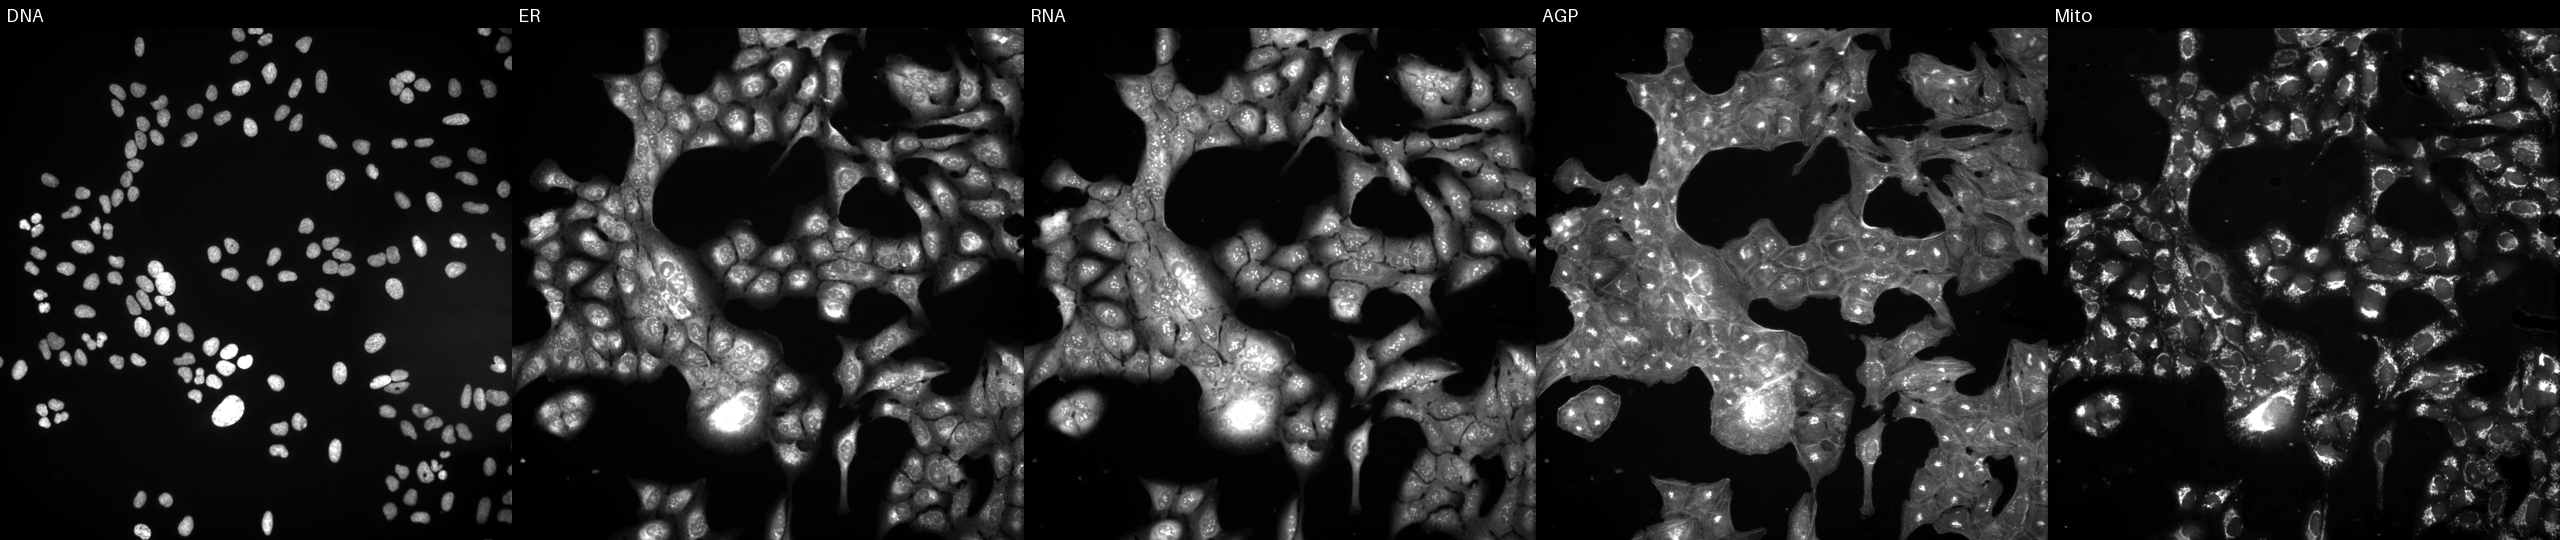
JUMP Cell Painting — COMPOUND plate. U2OS cells exposed to a small-molecule compound (InChIKey SFNHBQIEHJDWPJ-UHFFFAOYSA-N). Channels (left→right): DNA, ER, RNA, AGP, and Mito.